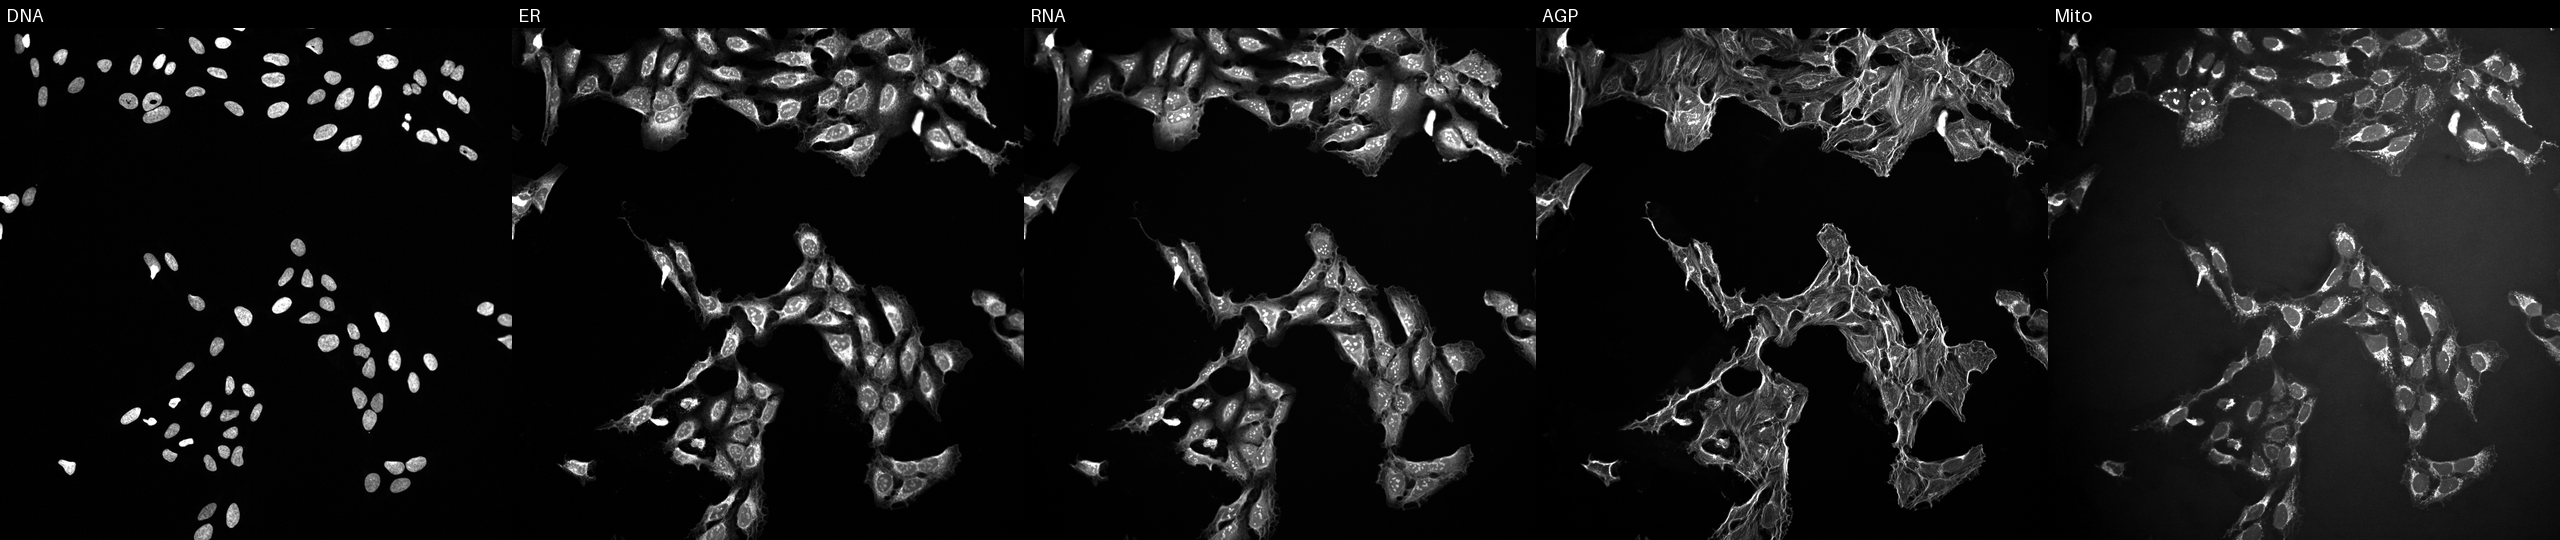
The five panels, left to right, show DNA (nuclei); ER (endoplasmic reticulum); RNA (nucleoli and cytoplasmic RNA); AGP (actin cytoskeleton, Golgi, and plasma membrane); Mito (mitochondria). U2OS osteosarcoma cells exposed to a small-molecule compound (InChIKey NITYDPDXAAFEIT-UHFFFAOYSA-N). Cell Painting assay, JUMP-CP dataset. Source 10, plate Dest210727-153003, well M17.